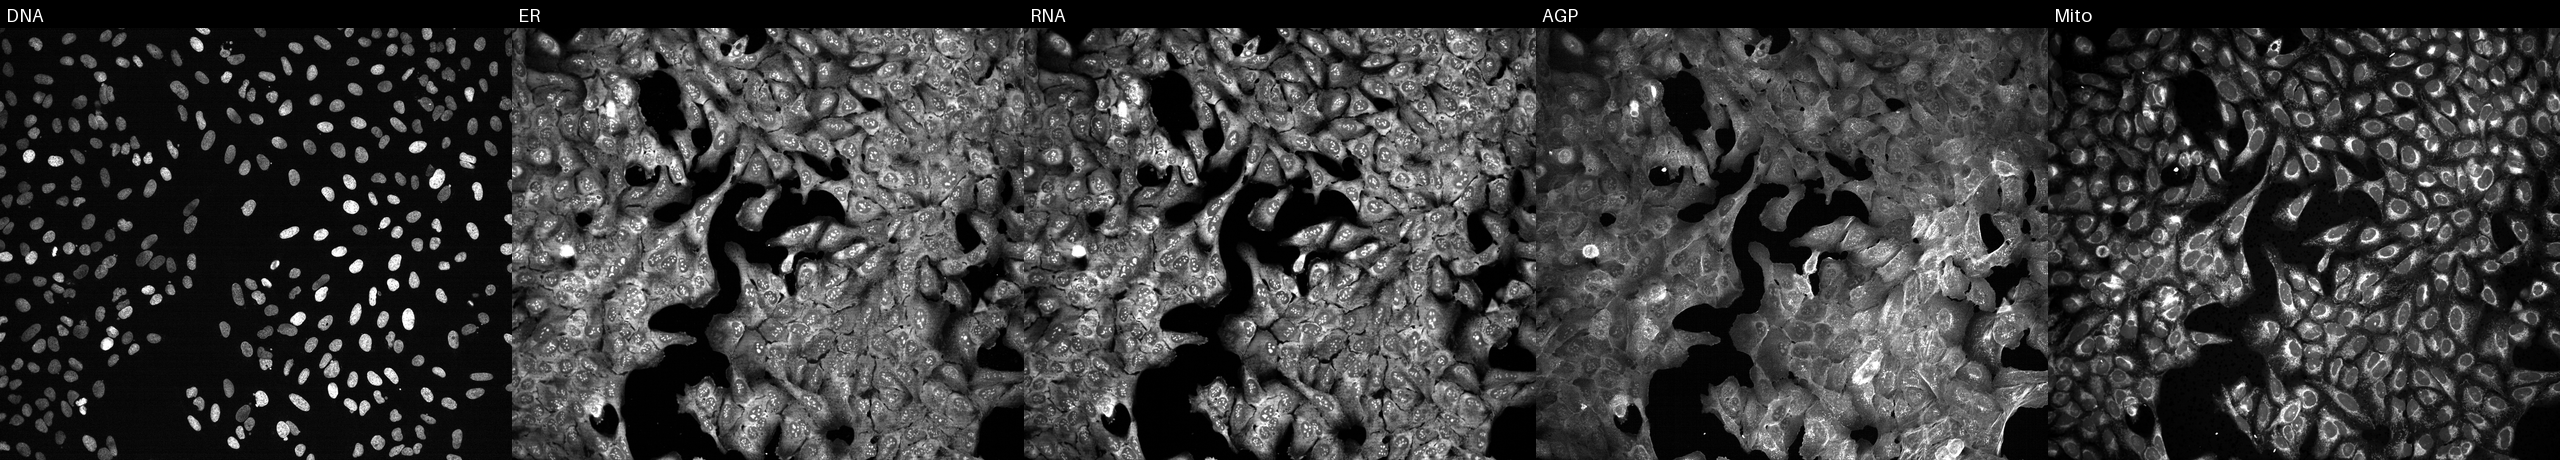
High-content fluorescence microscopy (Cell Painting). Cell line: U2OS. Perturbation: with IL11RA knocked out by CRISPR (JUMP id JCP2022_803364). The five panels, left to right, show Hoechst 33342, concanavalin A, SYTO 14, phalloidin and WGA, MitoTracker.